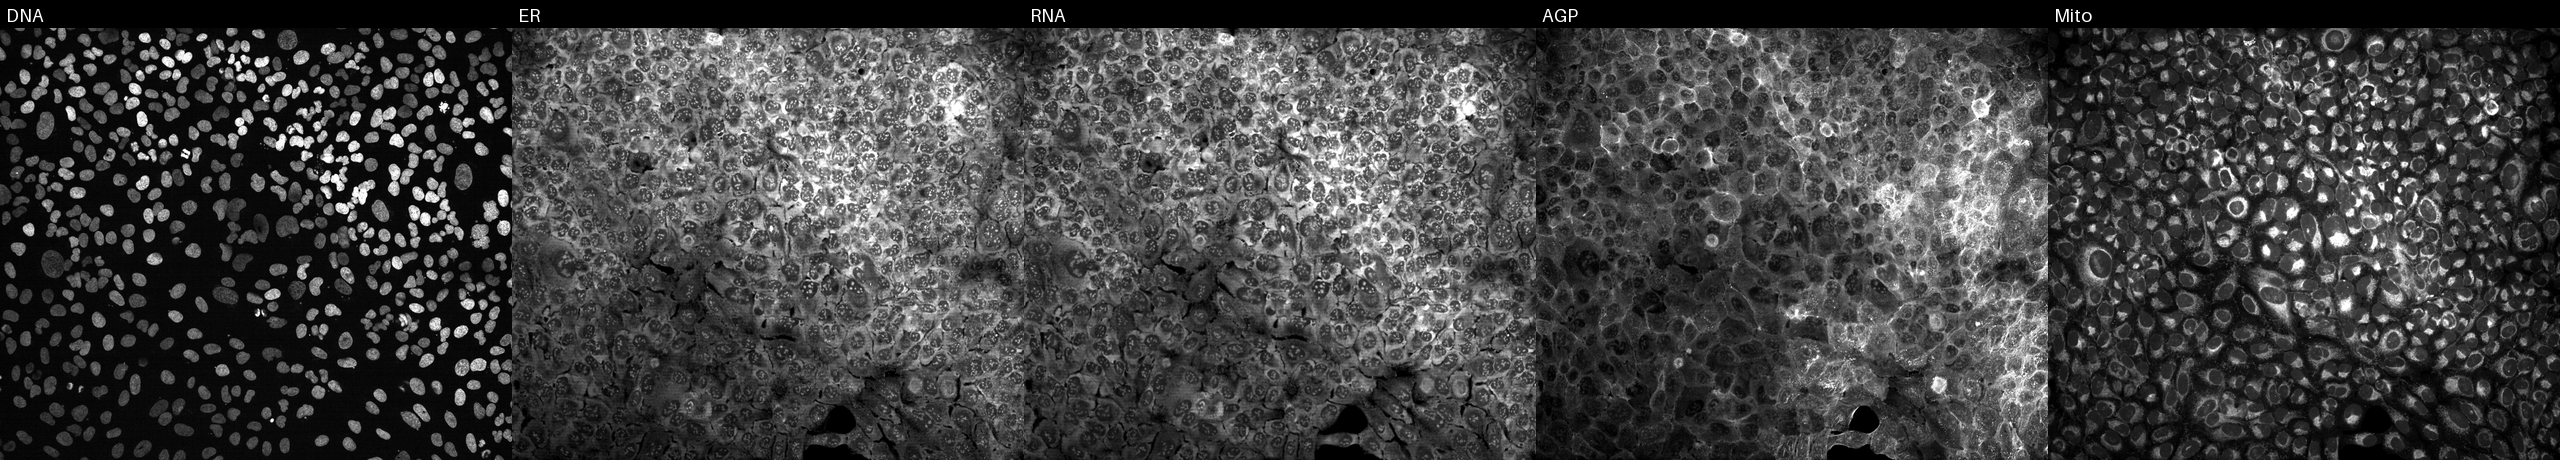
U2OS cells, Cell Painting assay, CRISPR-edited to disrupt MYF5. Channels (left→right): DNA, ER, RNA, AGP, and Mito. Each panel is percentile-stretched 16-bit fluorescence. Source 13, plate CP-CC9-R6-19, well P10.